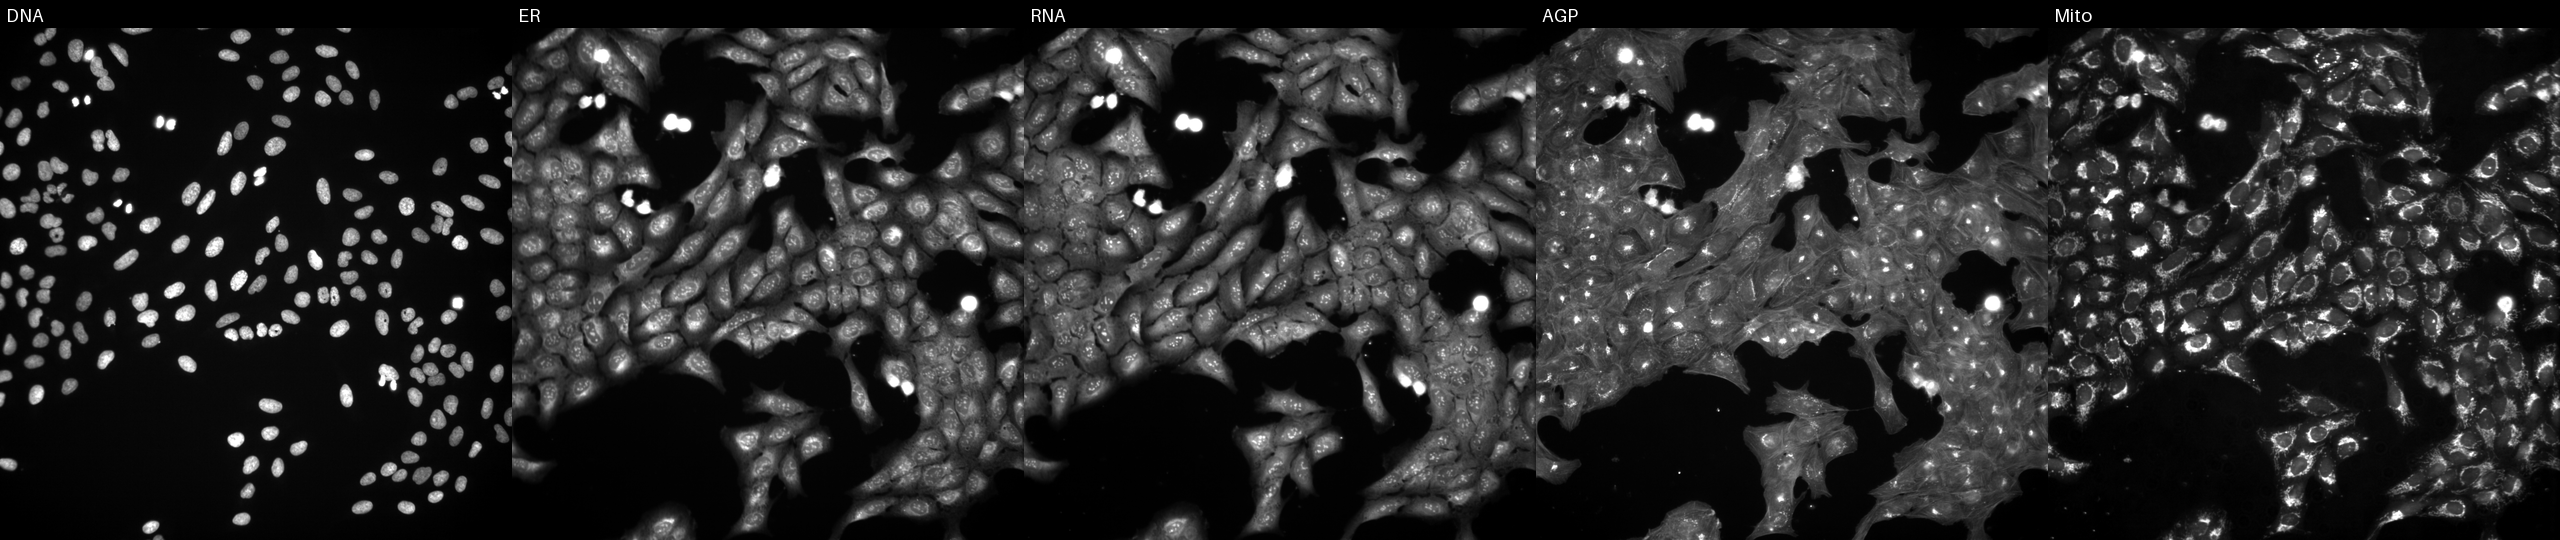
High-content fluorescence microscopy (Cell Painting). Cell line: U2OS. Perturbation: perturbed with a small-molecule compound [SMILES: O=C(NCc1ccc2c(c1)OCO2)c1c(Cl)cccc1Cl] (JUMP id JCP2022_059966). From left to right: DNA (nuclei); ER (endoplasmic reticulum); RNA (nucleoli and cytoplasmic RNA); AGP (actin cytoskeleton, Golgi, and plasma membrane); Mito (mitochondria). Source 3, plate JCPQC052, well L01.